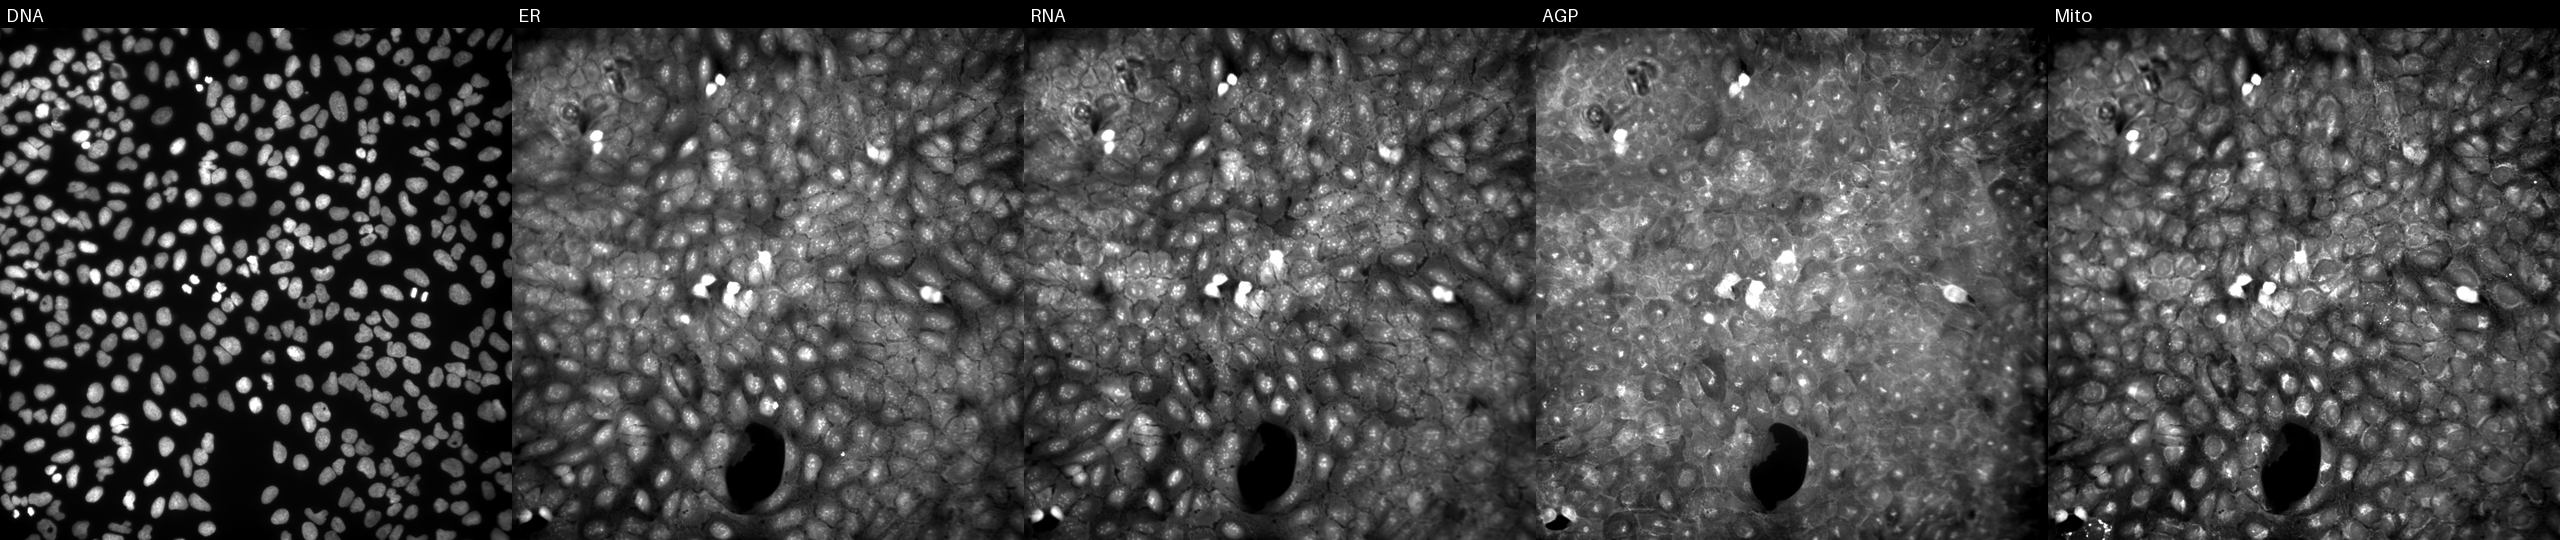
From left to right: Hoechst 33342, concanavalin A, SYTO 14, phalloidin and WGA, MitoTracker. U2OS osteosarcoma cells treated with a small-molecule compound (InChIKey UGVBXBPWUPPEBD-UHFFFAOYSA-N) (JUMP id JCP2022_089136). Cell Painting assay, JUMP-CP dataset.